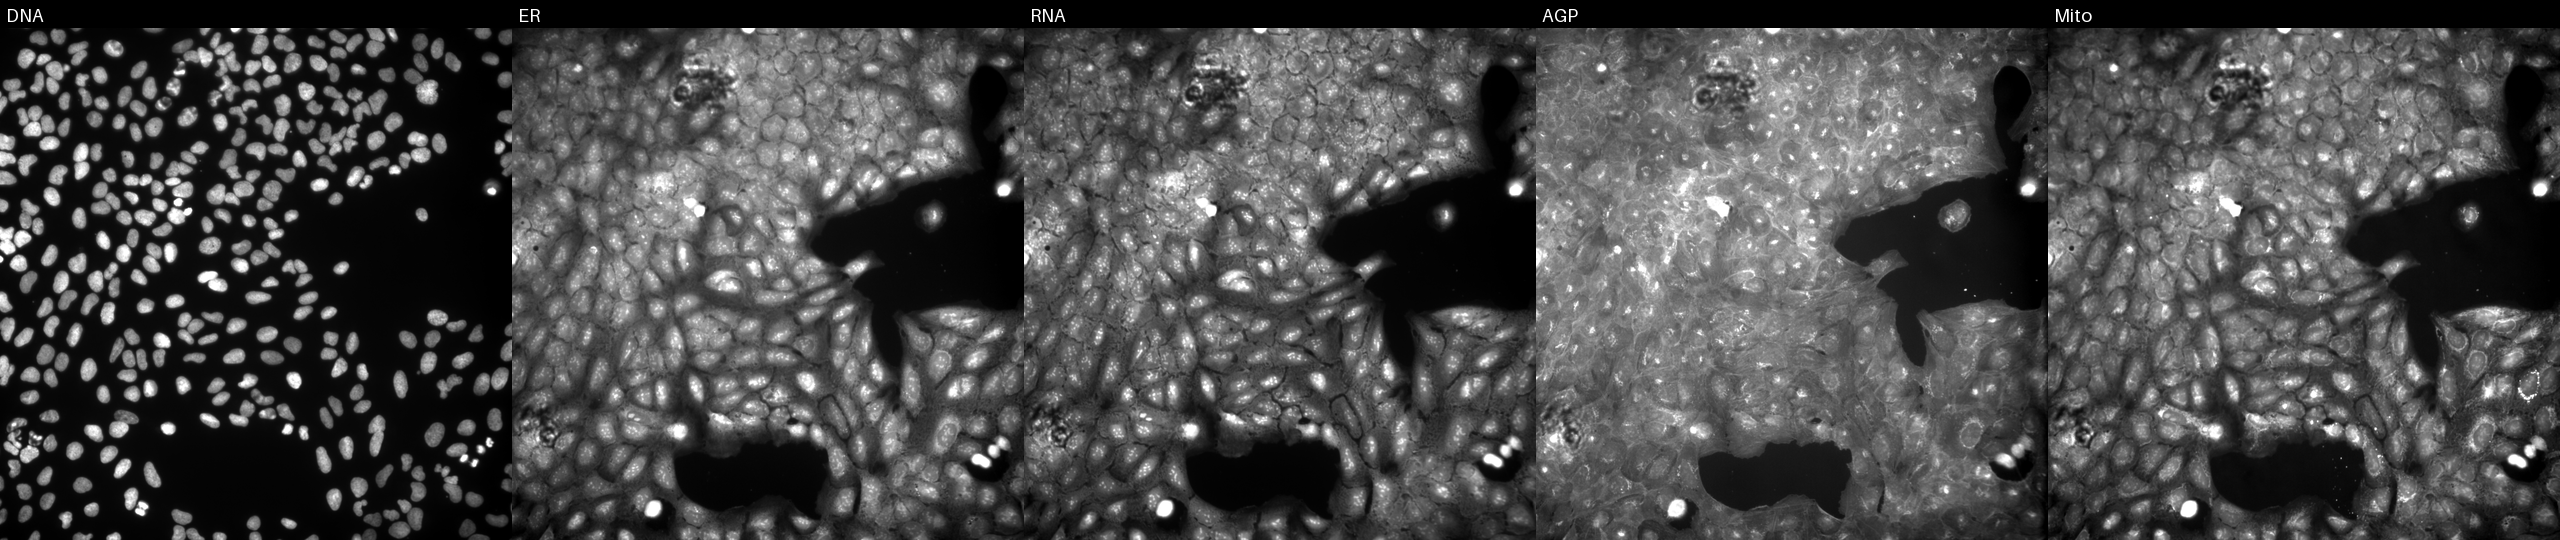
This image strip shows the five Cell Painting channels for a single field of U2OS cells exposed to a small-molecule compound (InChIKey CXSQPXQHUQKWPJ-UHFFFAOYSA-N) (JUMP id JCP2022_014104). From left to right: Hoechst 33342, concanavalin A, SYTO 14, phalloidin and WGA, MitoTracker.